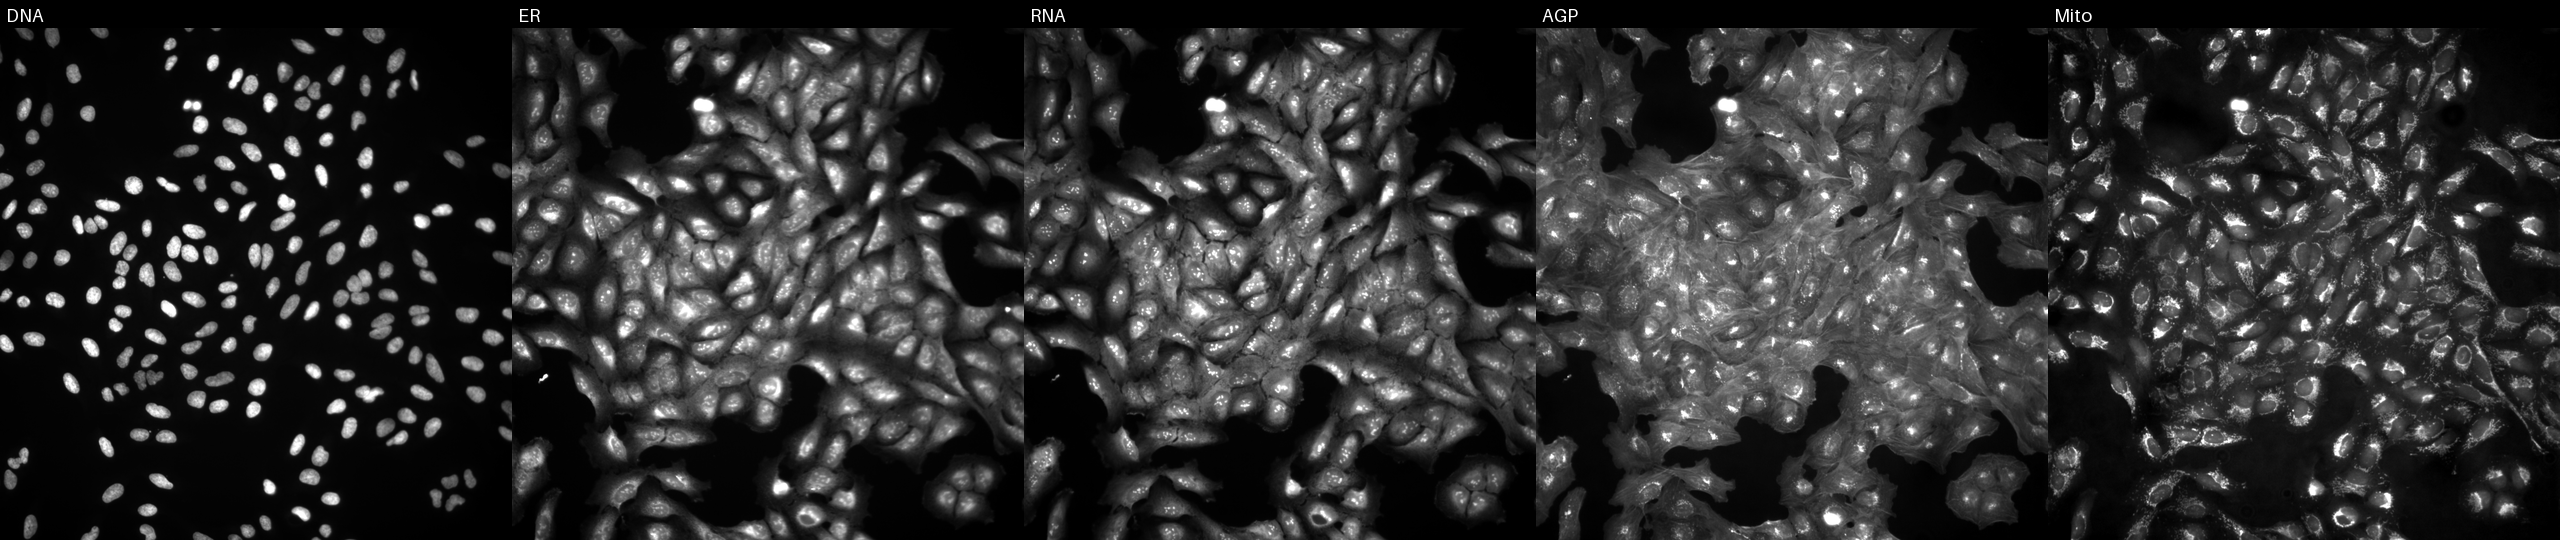
Five-channel Cell Painting image of U2OS cells untreated (empty-well control) (JUMP id JCP2022_999999). Panels show, left to right, DNA (nuclei); ER (endoplasmic reticulum); RNA (nucleoli and cytoplasmic RNA); AGP (actin cytoskeleton, Golgi, and plasma membrane); Mito (mitochondria). Source 4, plate BR00123946, well G18.